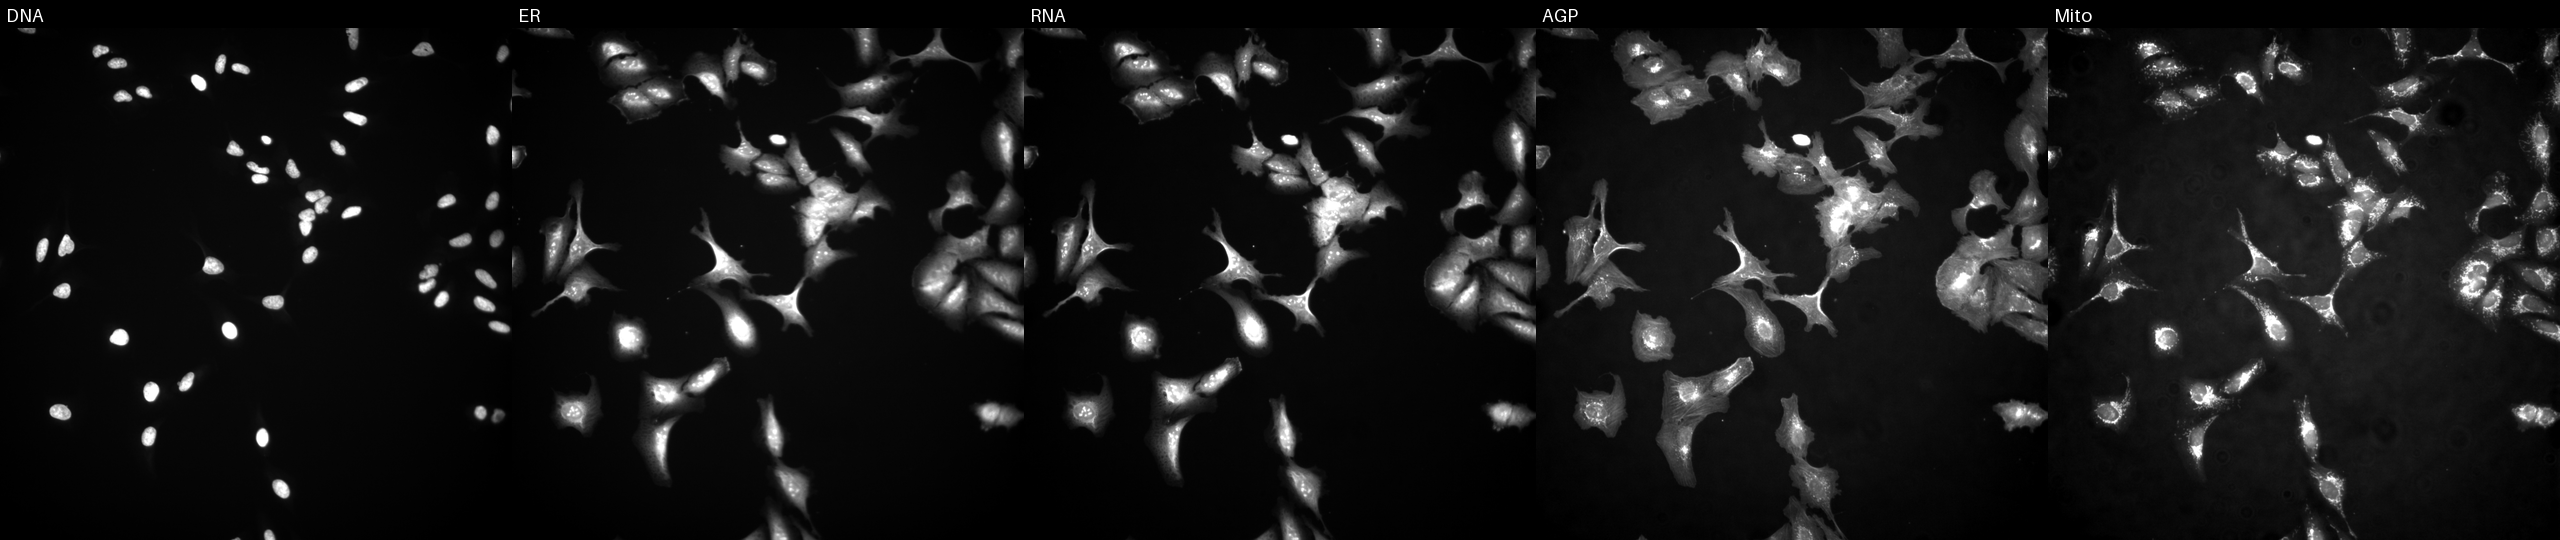
High-content fluorescence microscopy (Cell Painting). Cell line: U2OS. Perturbation: expressing eGFP (ORF positive control). From left to right: Hoechst 33342, concanavalin A, SYTO 14, phalloidin and WGA, MitoTracker.